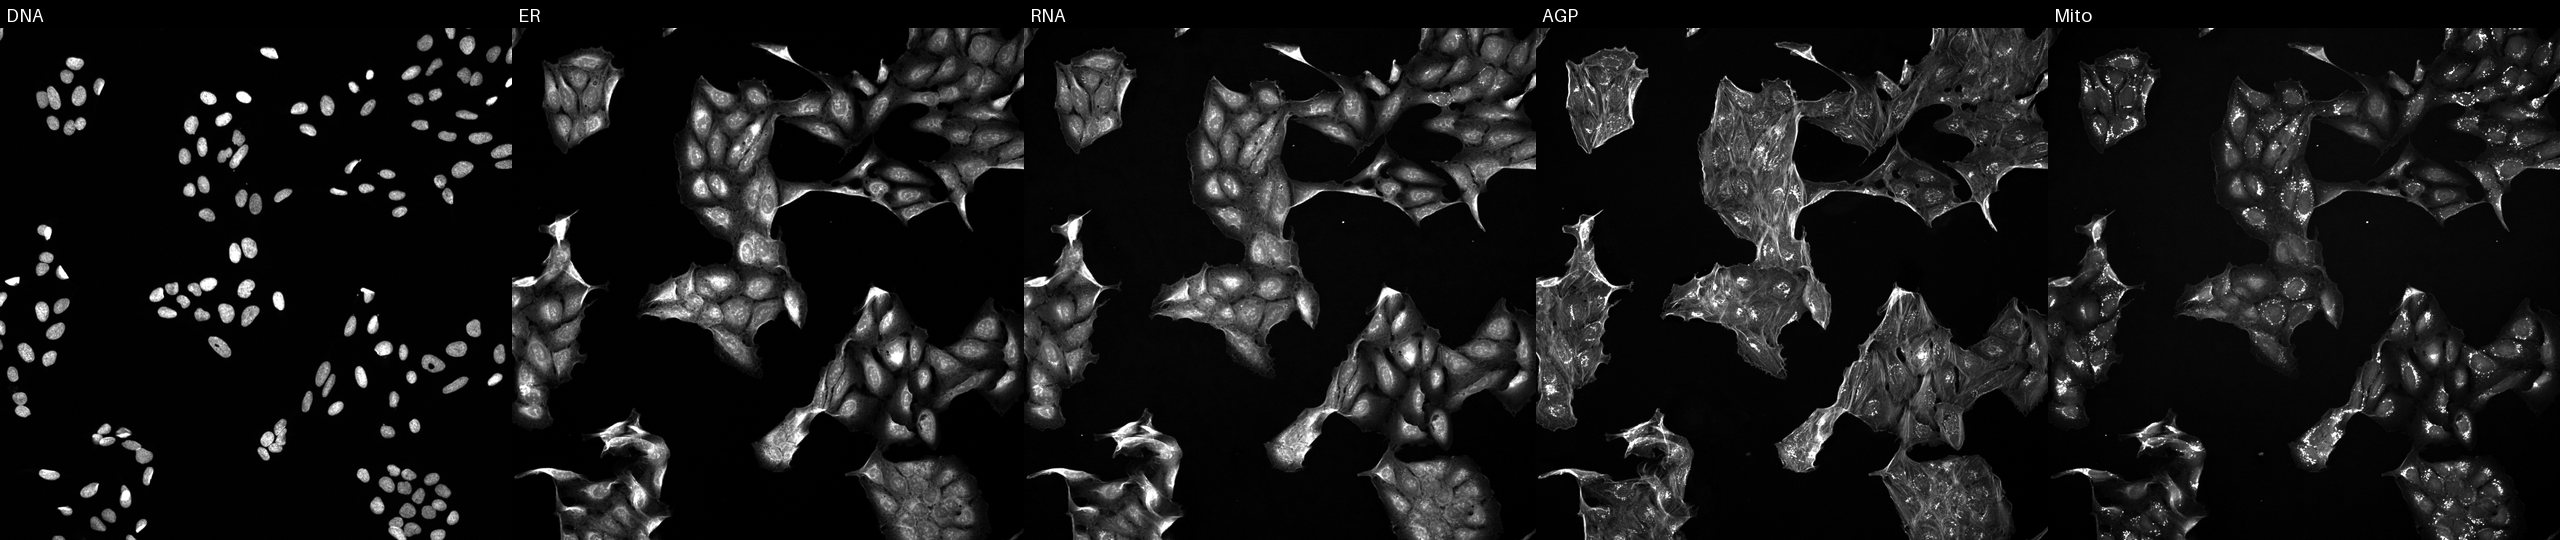
U2OS cells, Cell Painting assay, perturbed with a small-molecule compound (InChIKey WGZOTBUYUFBEPZ-UHFFFAOYSA-N). Channels (left→right): Hoechst 33342, concanavalin A, SYTO 14, phalloidin and WGA, MitoTracker. Each panel is percentile-stretched 16-bit fluorescence. Source 5, plate ACPJUM012, well B09.